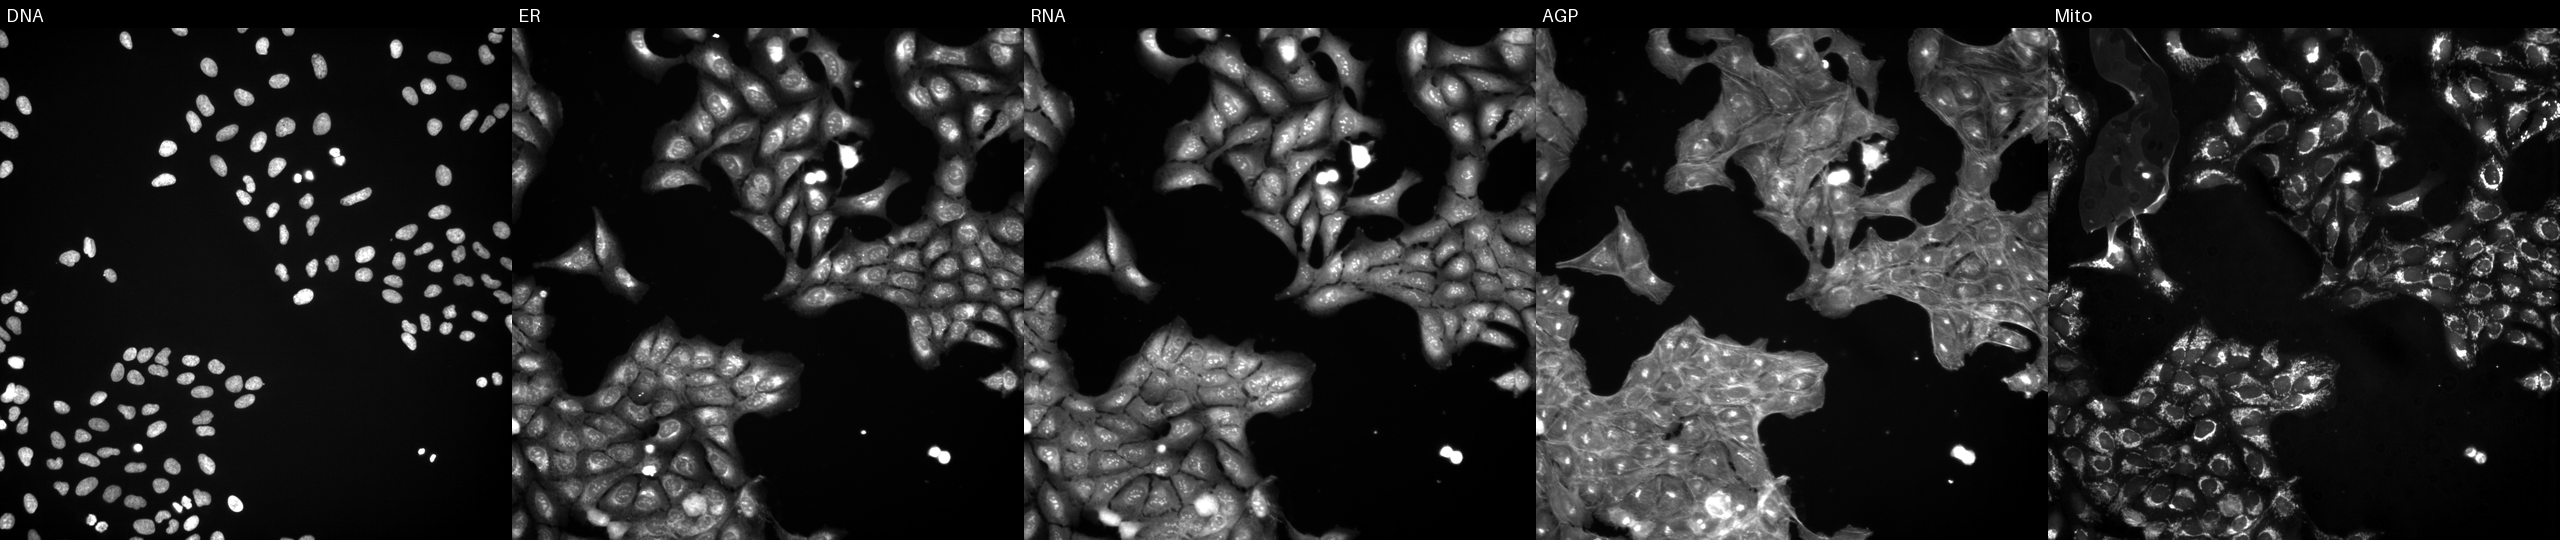
JUMP Cell Painting — TARGET2 plate. U2OS cells exposed to a small-molecule compound (JUMP id JCP2022_068606). From left to right: DNA (nuclei); ER (endoplasmic reticulum); RNA (nucleoli and cytoplasmic RNA); AGP (actin cytoskeleton, Golgi, and plasma membrane); Mito (mitochondria).